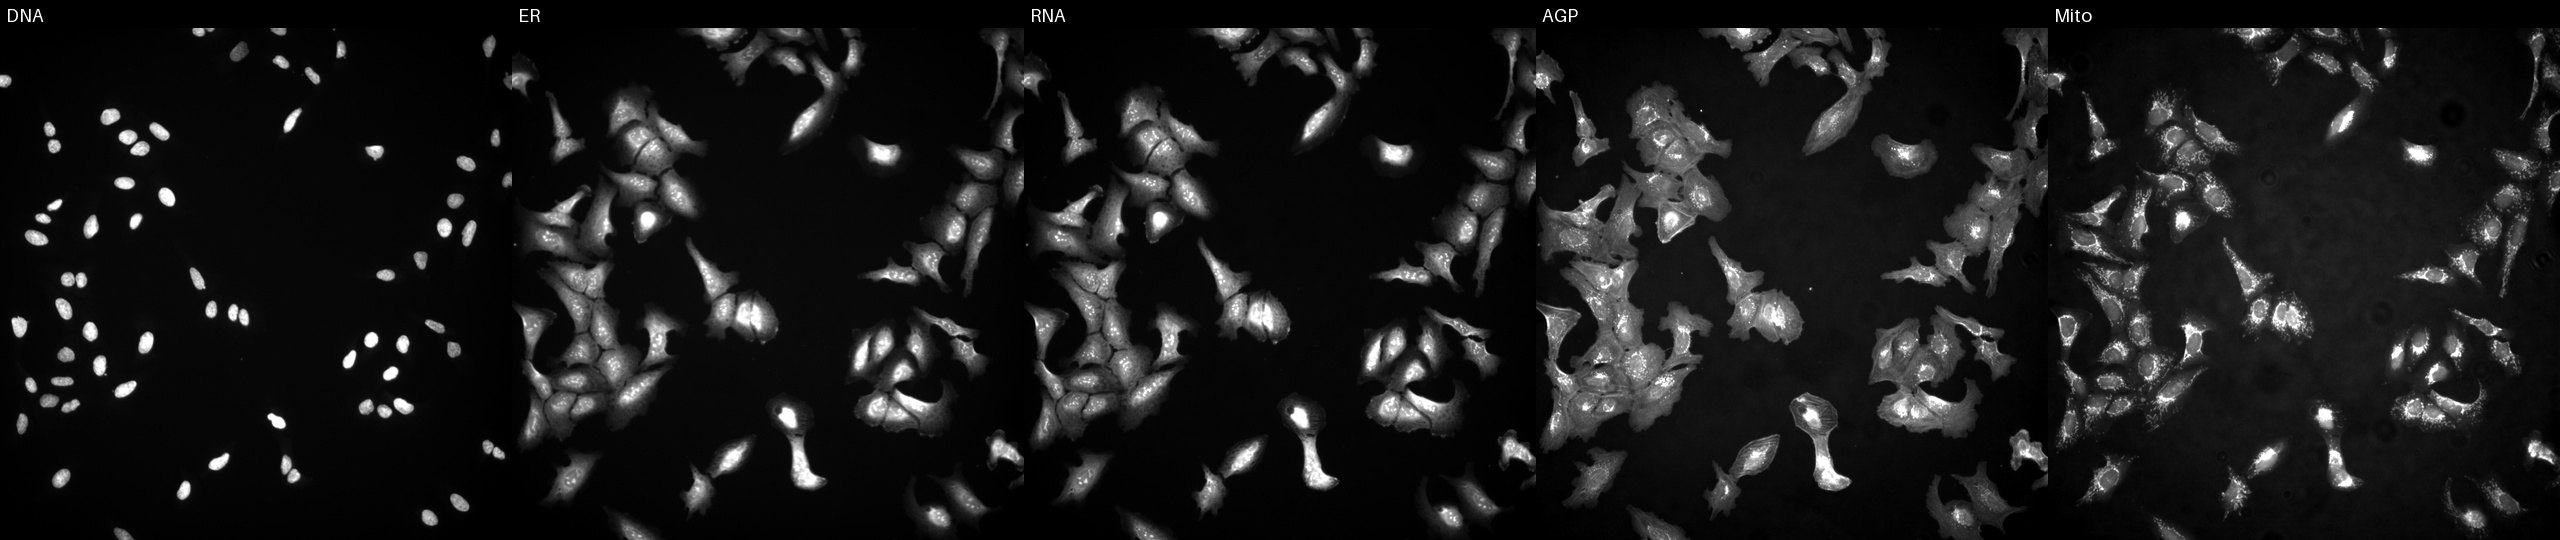
The five panels, left to right, show DNA (nuclei); ER (endoplasmic reticulum); RNA (nucleoli and cytoplasmic RNA); AGP (actin cytoskeleton, Golgi, and plasma membrane); Mito (mitochondria). U2OS osteosarcoma cells with GATA2 overexpressed (ORF). Cell Painting assay, JUMP-CP dataset.